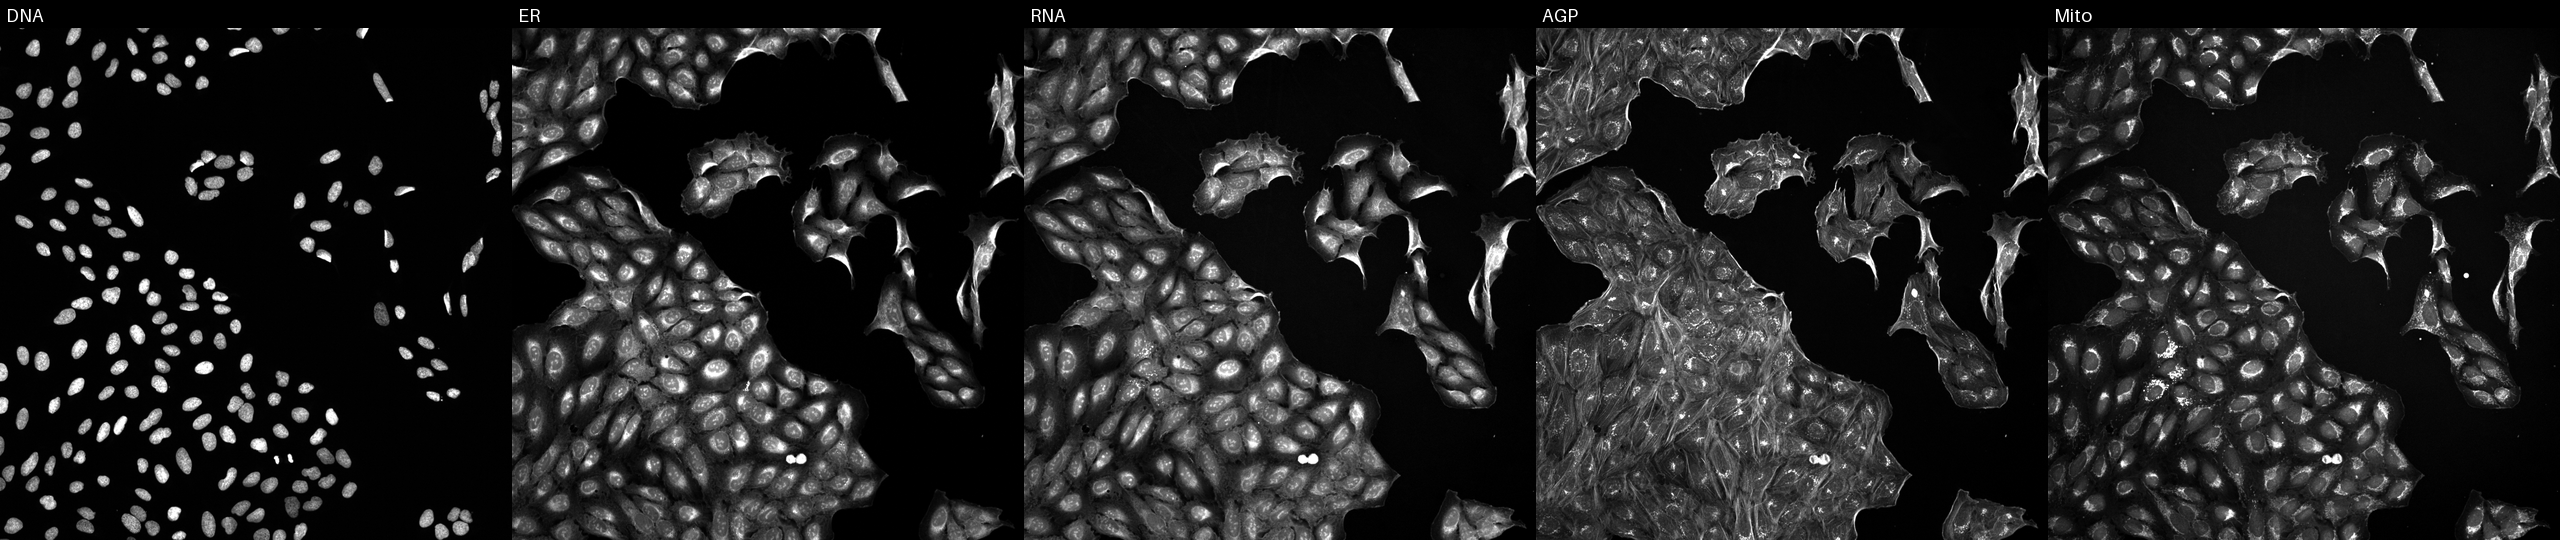
U2OS cells, Cell Painting assay, exposed to a small-molecule compound (InChIKey NQDJXKOVJZTUJA-UHFFFAOYSA-N) [SMILES: Cc1ccnc2c1NC(=O)c1cccnc1N2C1CC1] (JUMP id JCP2022_060649). The five panels, left to right, show DNA (nuclei); ER (endoplasmic reticulum); RNA (nucleoli and cytoplasmic RNA); AGP (actin cytoskeleton, Golgi, and plasma membrane); Mito (mitochondria). Each panel is percentile-stretched 16-bit fluorescence. Source 5, plate ACPJUM051, well A19.